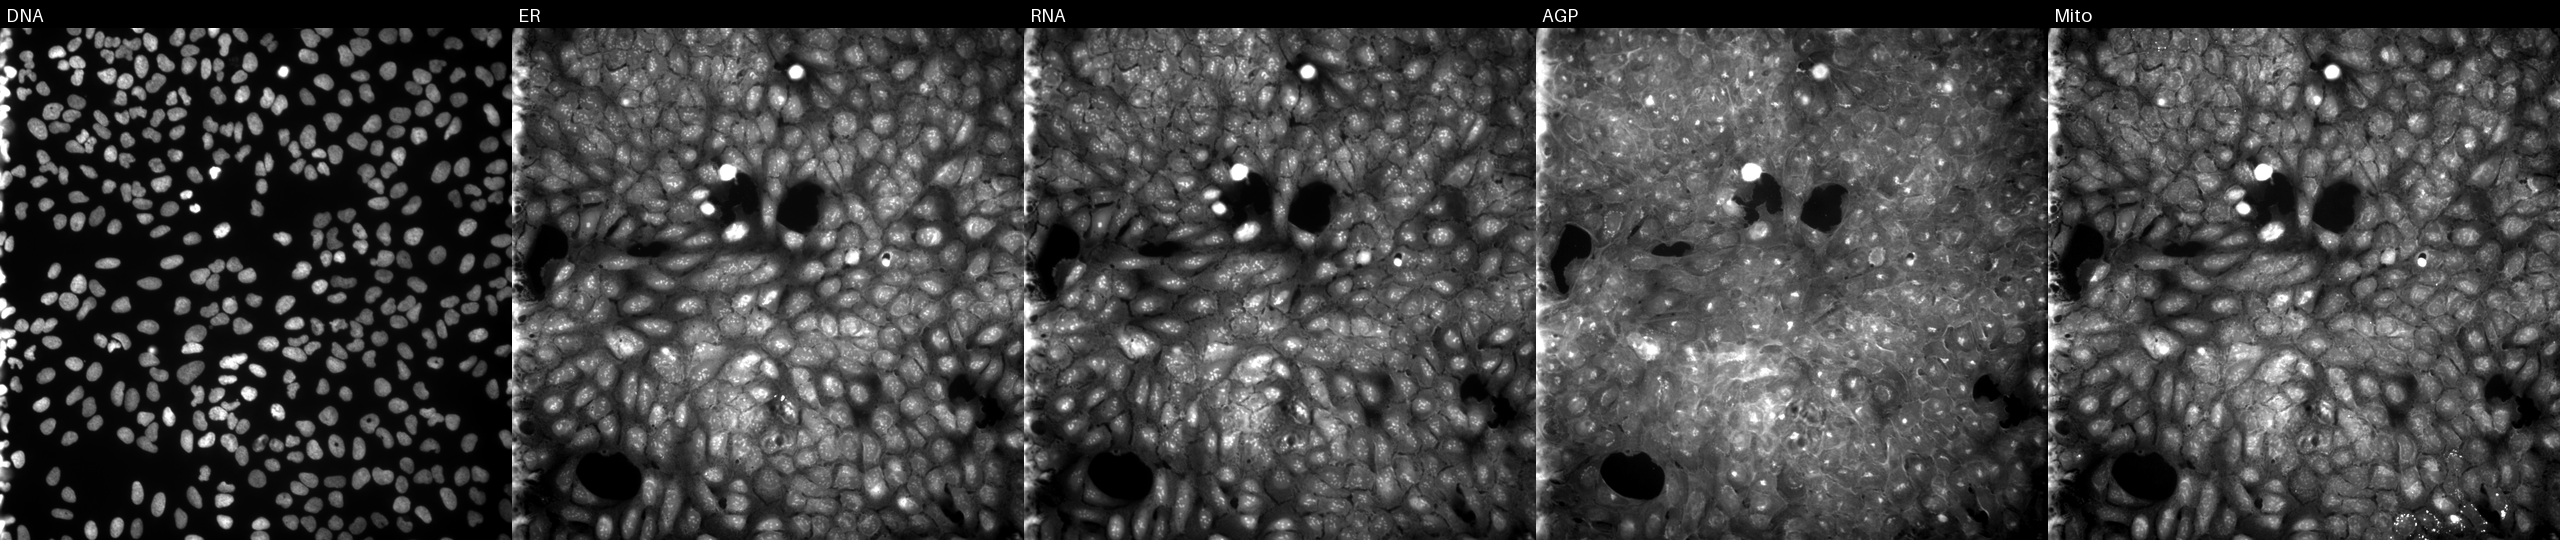
Five-channel Cell Painting image of U2OS cells treated with a small-molecule compound (InChIKey DQSQKBSJPYSTNI-UHFFFAOYSA-N) (JUMP id JCP2022_017632). Channels (left→right): DNA (nuclei); ER (endoplasmic reticulum); RNA (nucleoli and cytoplasmic RNA); AGP (actin cytoskeleton, Golgi, and plasma membrane); Mito (mitochondria).